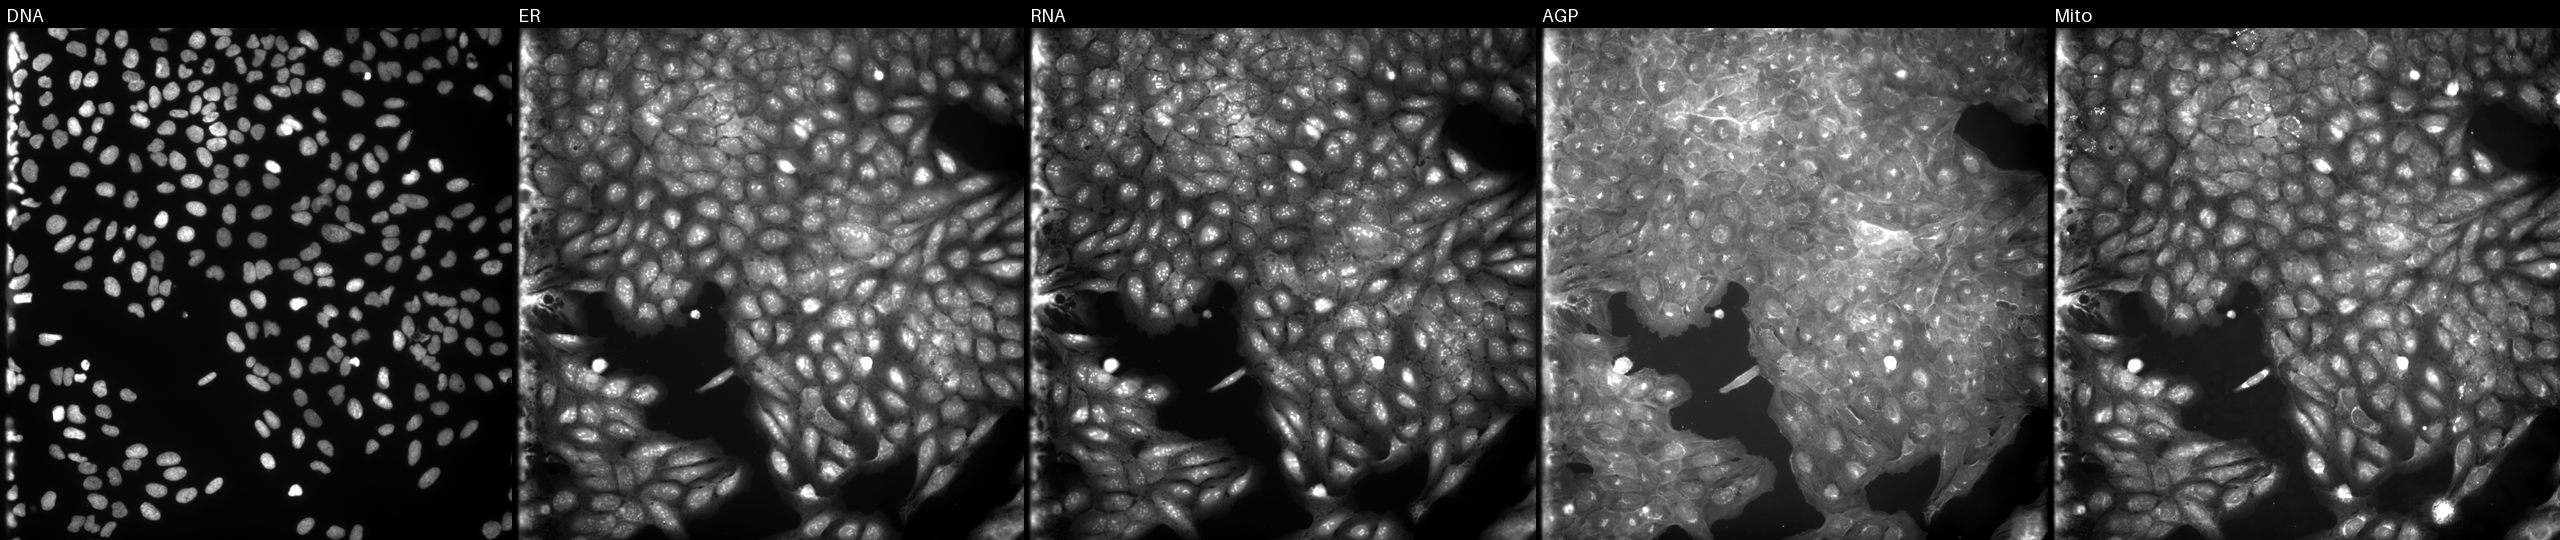
Five-channel Cell Painting image of U2OS cells perturbed with a small-molecule compound (InChIKey JUSSHHHTPQFACP-UHFFFAOYSA-N) [SMILES: CC(=O)c1c(C(C)=O)c(C)n(Cc2ccccc2)c1C] (JUMP id JCP2022_042246). The five panels, left to right, show DNA, ER, RNA, AGP, and Mito.